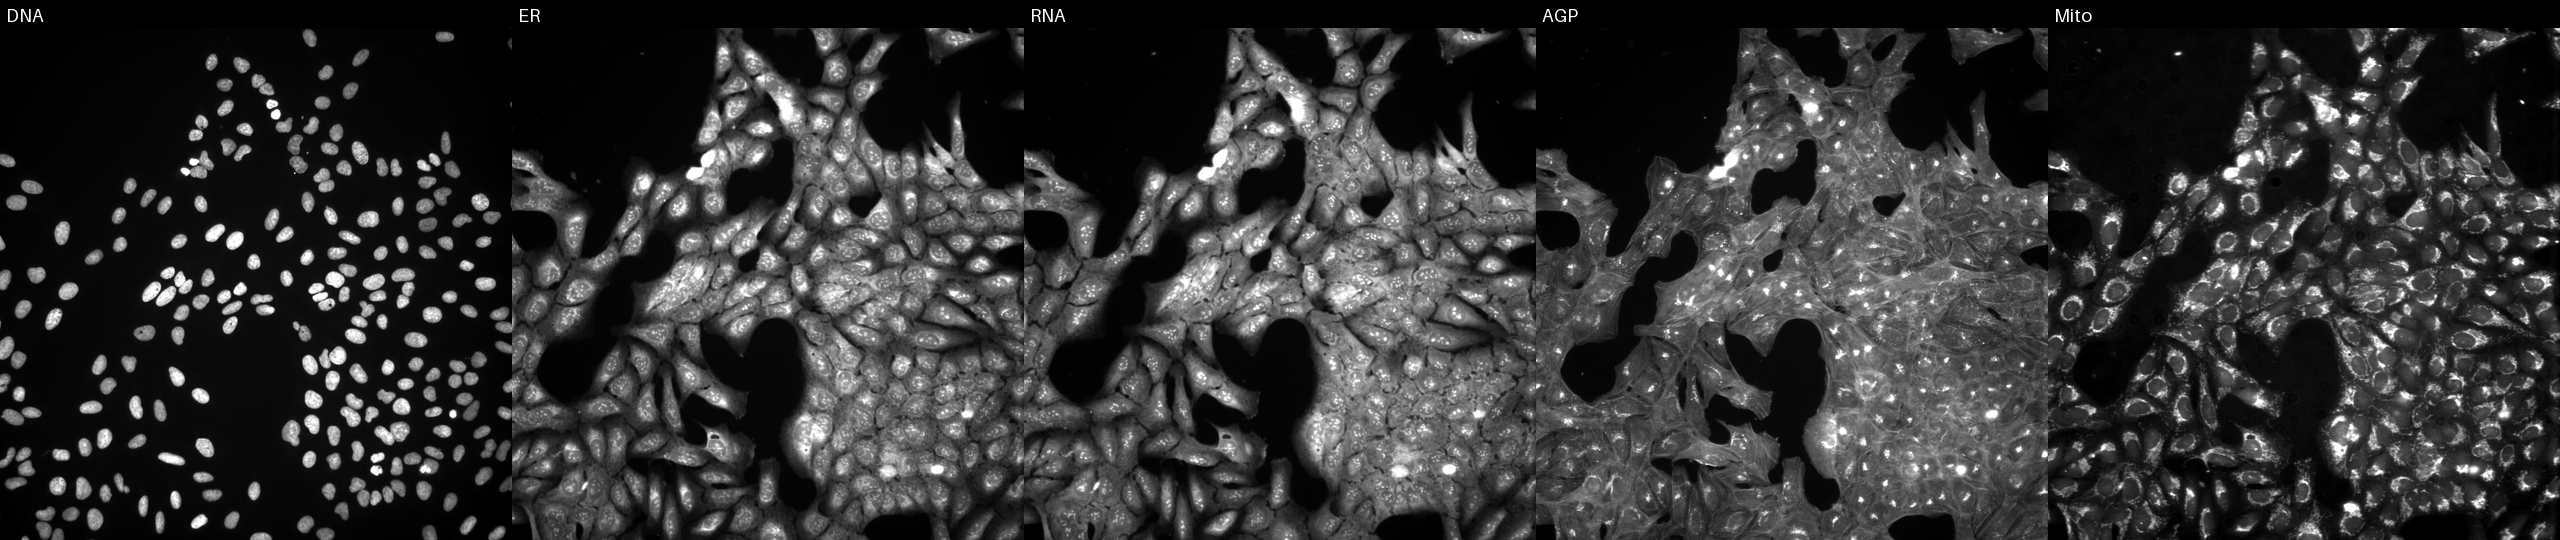
U2OS cells, Cell Painting assay, exposed to a small-molecule compound [SMILES: Cc1cc2c(s1)=Nc1ccccc1NC=2N1CCN(C)CC1] (JUMP id JCP2022_101857). From left to right: DNA (nuclei); ER (endoplasmic reticulum); RNA (nucleoli and cytoplasmic RNA); AGP (actin cytoskeleton, Golgi, and plasma membrane); Mito (mitochondria). Each panel is percentile-stretched 16-bit fluorescence. Source 3, plate JCPQC052, well F23.